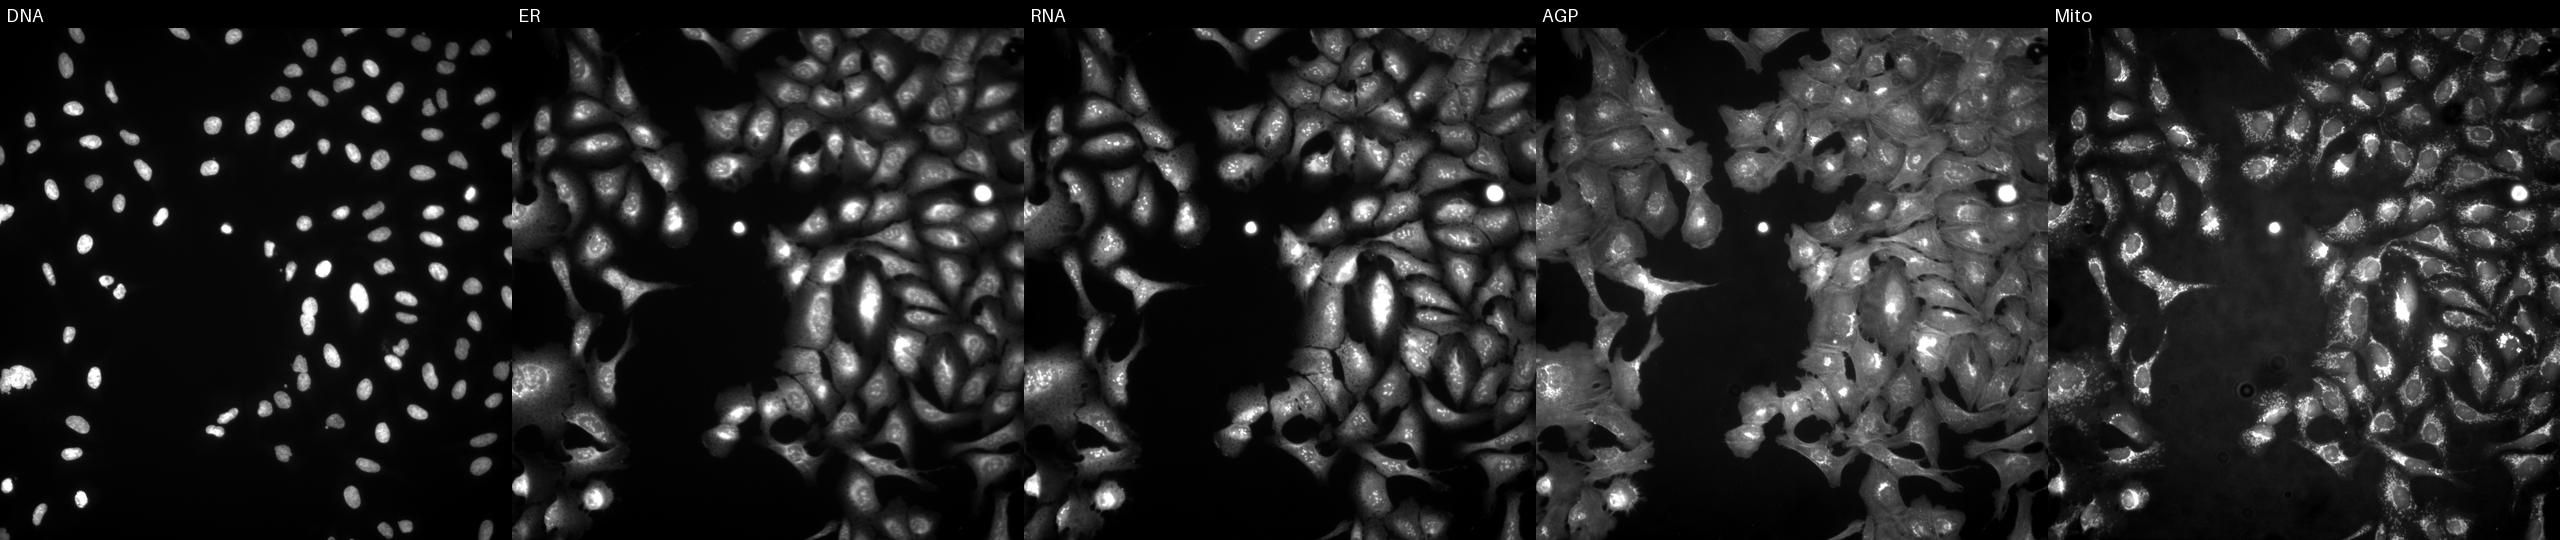
JUMP Cell Painting — ORF plate. U2OS cells transduced with an ORF construct for HAUS4 (JUMP id JCP2022_903271). From left to right: DNA (nuclei); ER (endoplasmic reticulum); RNA (nucleoli and cytoplasmic RNA); AGP (actin cytoskeleton, Golgi, and plasma membrane); Mito (mitochondria).